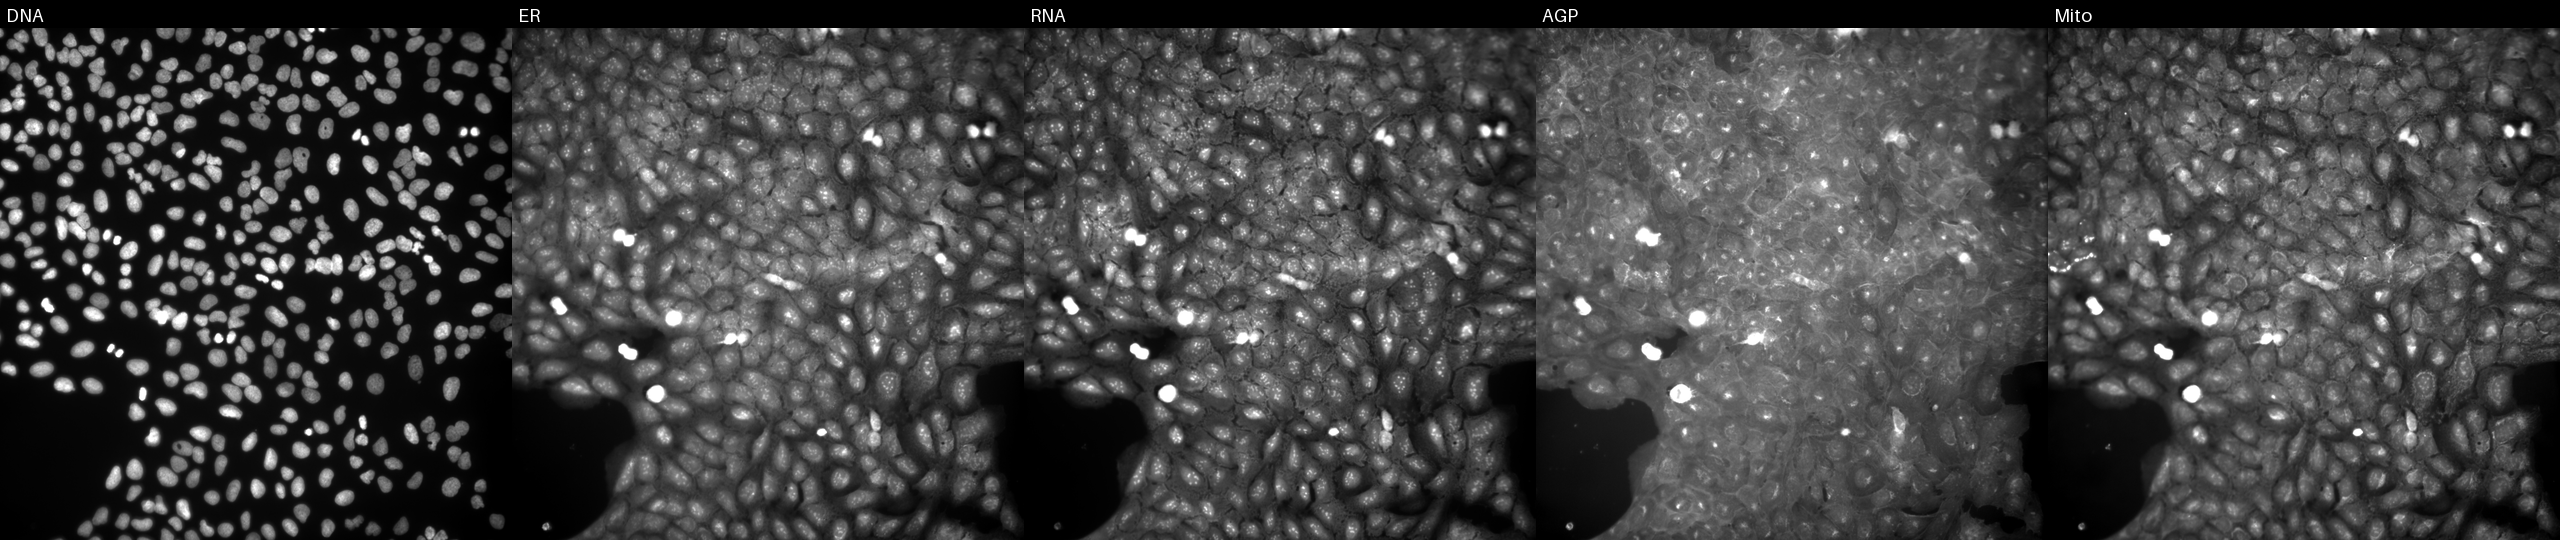
High-content fluorescence microscopy (Cell Painting). Cell line: U2OS. Perturbation: treated with TC-S-7004 (positive-control compound) (JUMP id JCP2022_012818). From left to right: DNA (nuclei); ER (endoplasmic reticulum); RNA (nucleoli and cytoplasmic RNA); AGP (actin cytoskeleton, Golgi, and plasma membrane); Mito (mitochondria).